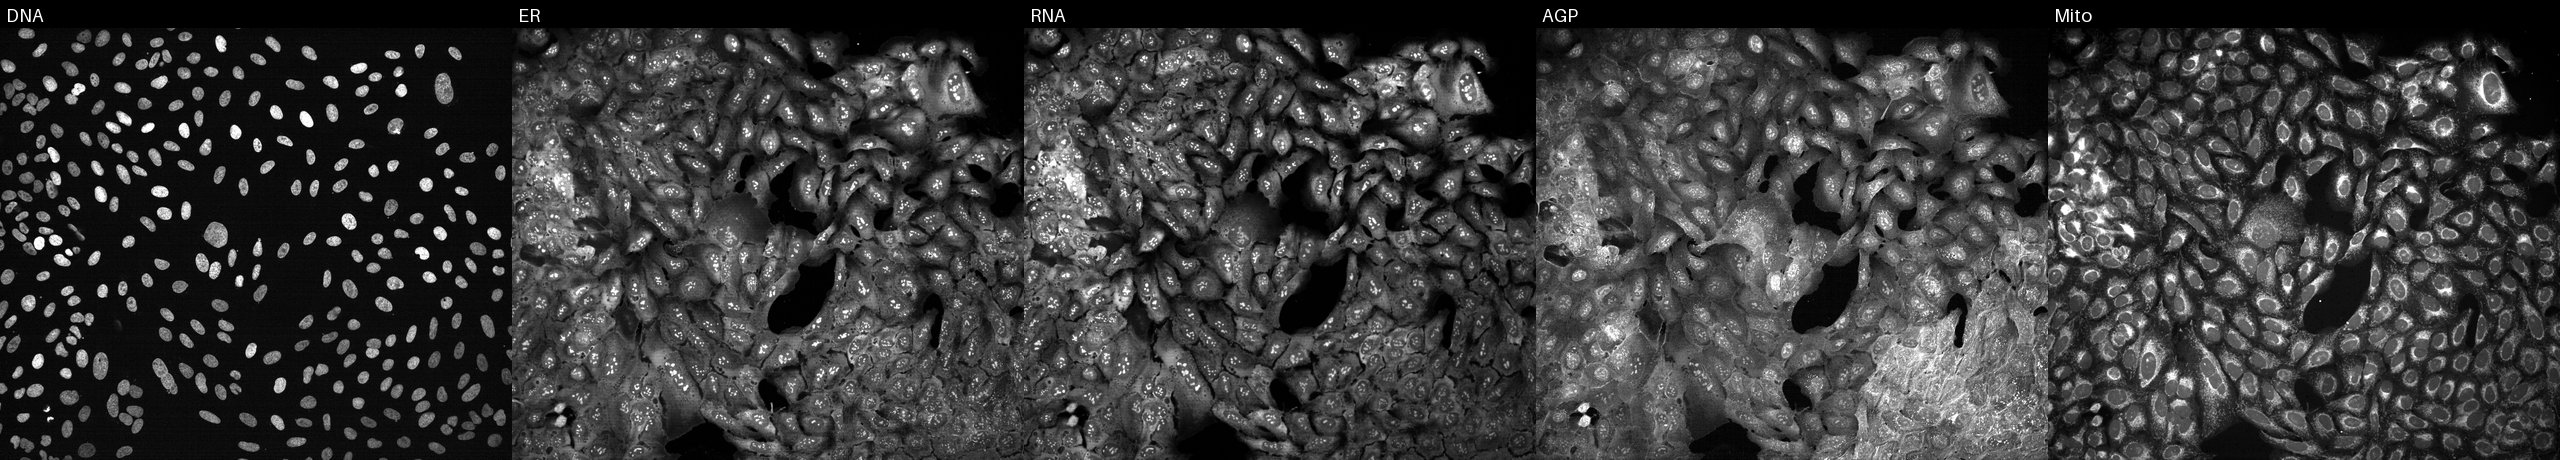
High-content fluorescence microscopy (Cell Painting). Cell line: U2OS. Perturbation: with FTSJ3 knocked out by CRISPR. From left to right: Hoechst 33342, concanavalin A, SYTO 14, phalloidin and WGA, MitoTracker.